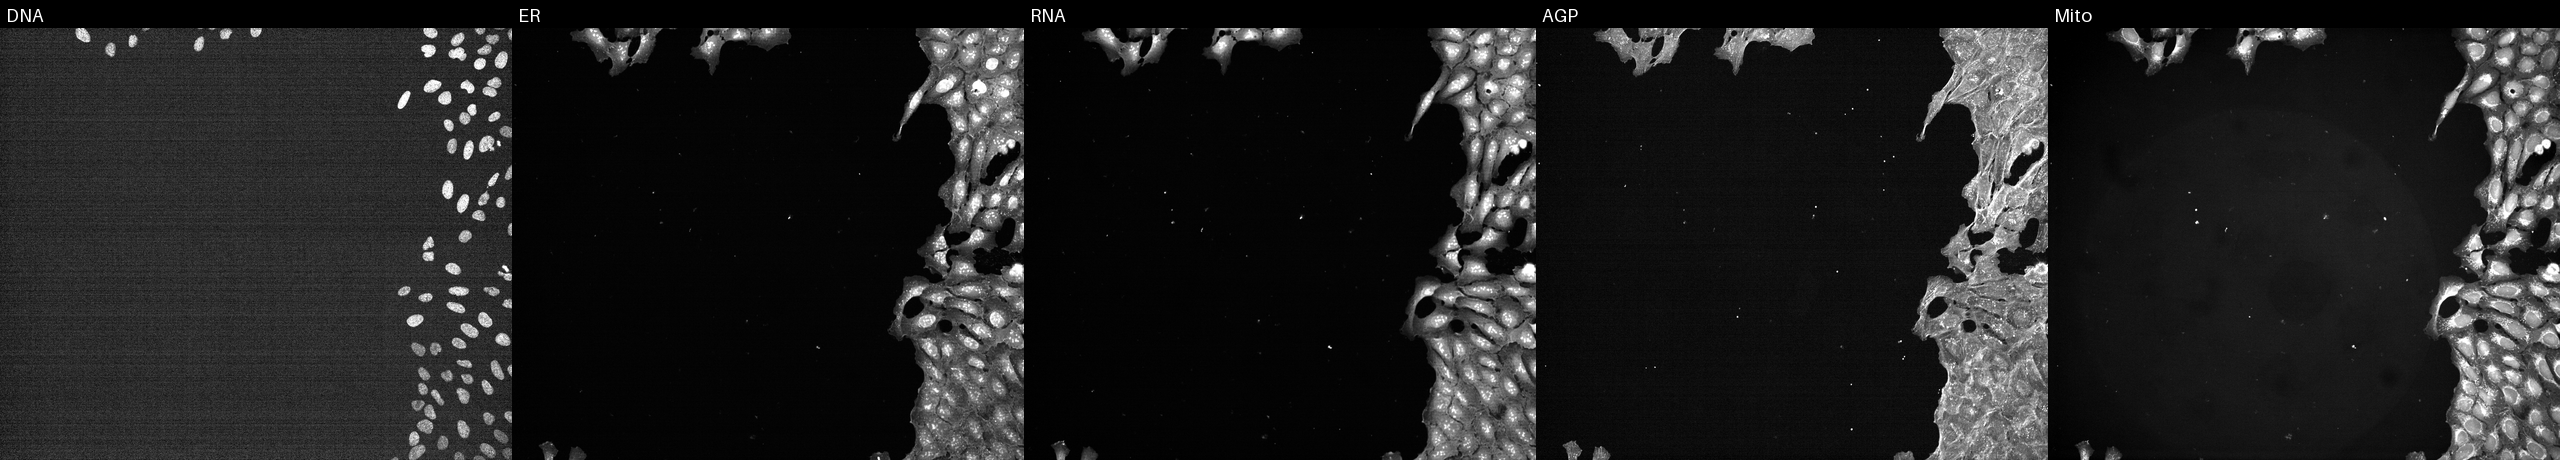
U2OS cells, Cell Painting assay, exposed to DMSO alone as a negative control (JUMP id JCP2022_033924). Channels (left→right): DNA, ER, RNA, AGP, and Mito. Each panel is percentile-stretched 16-bit fluorescence.